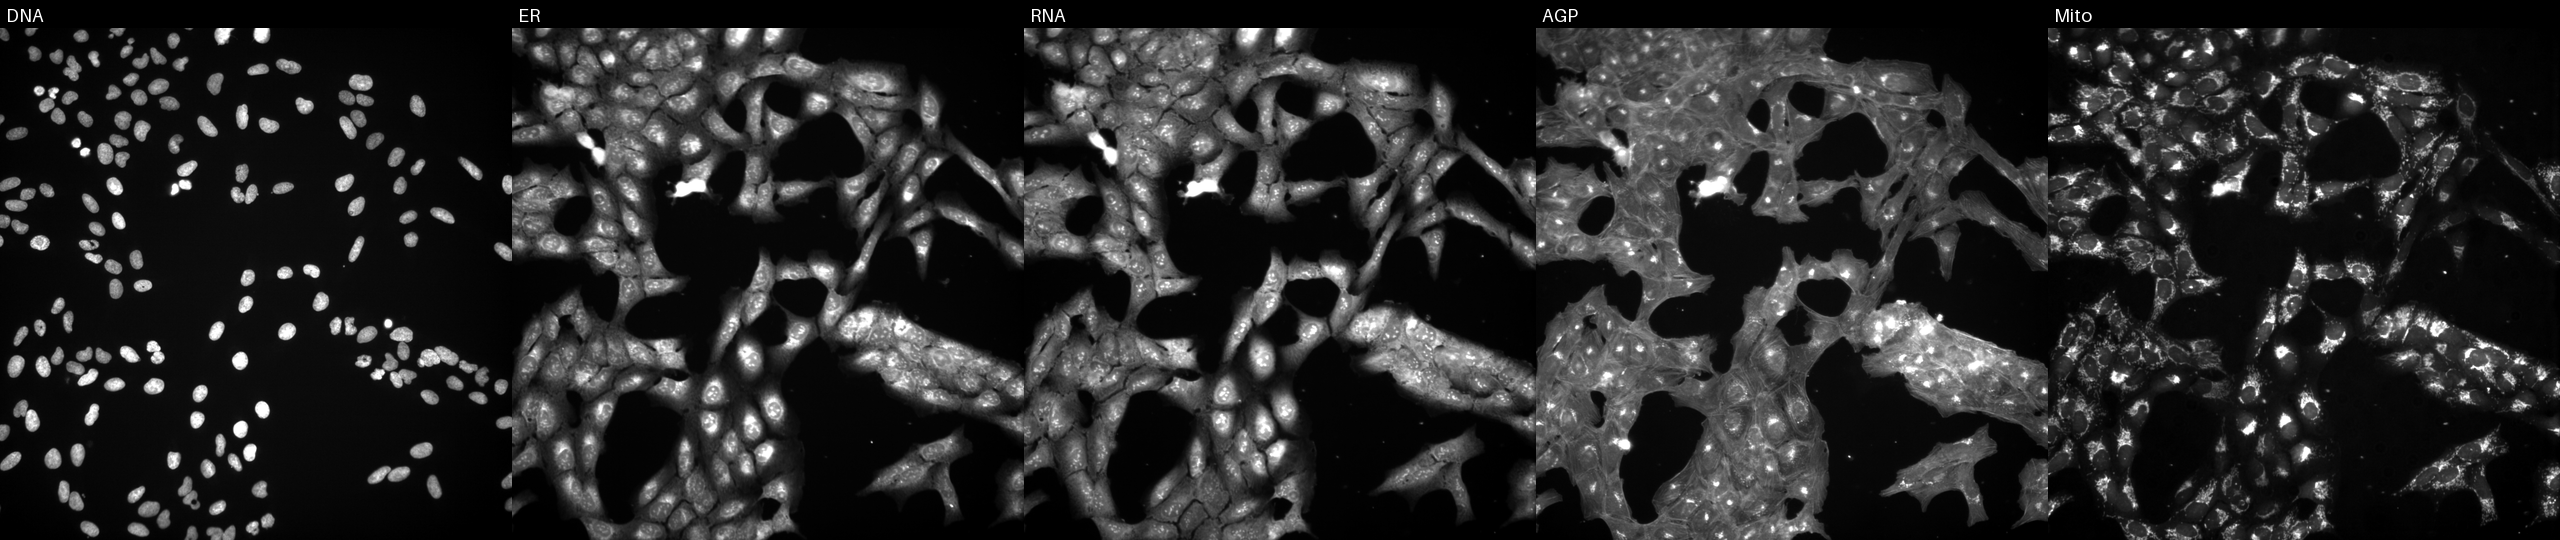
Five-channel Cell Painting image of U2OS cells treated with a small-molecule compound (InChIKey AFHVURHOFVGFLM-UHFFFAOYSA-N) (JUMP id JCP2022_001019). The five panels, left to right, show DNA (nuclei); ER (endoplasmic reticulum); RNA (nucleoli and cytoplasmic RNA); AGP (actin cytoskeleton, Golgi, and plasma membrane); Mito (mitochondria). Source 3, plate BR5867a3, well F14.